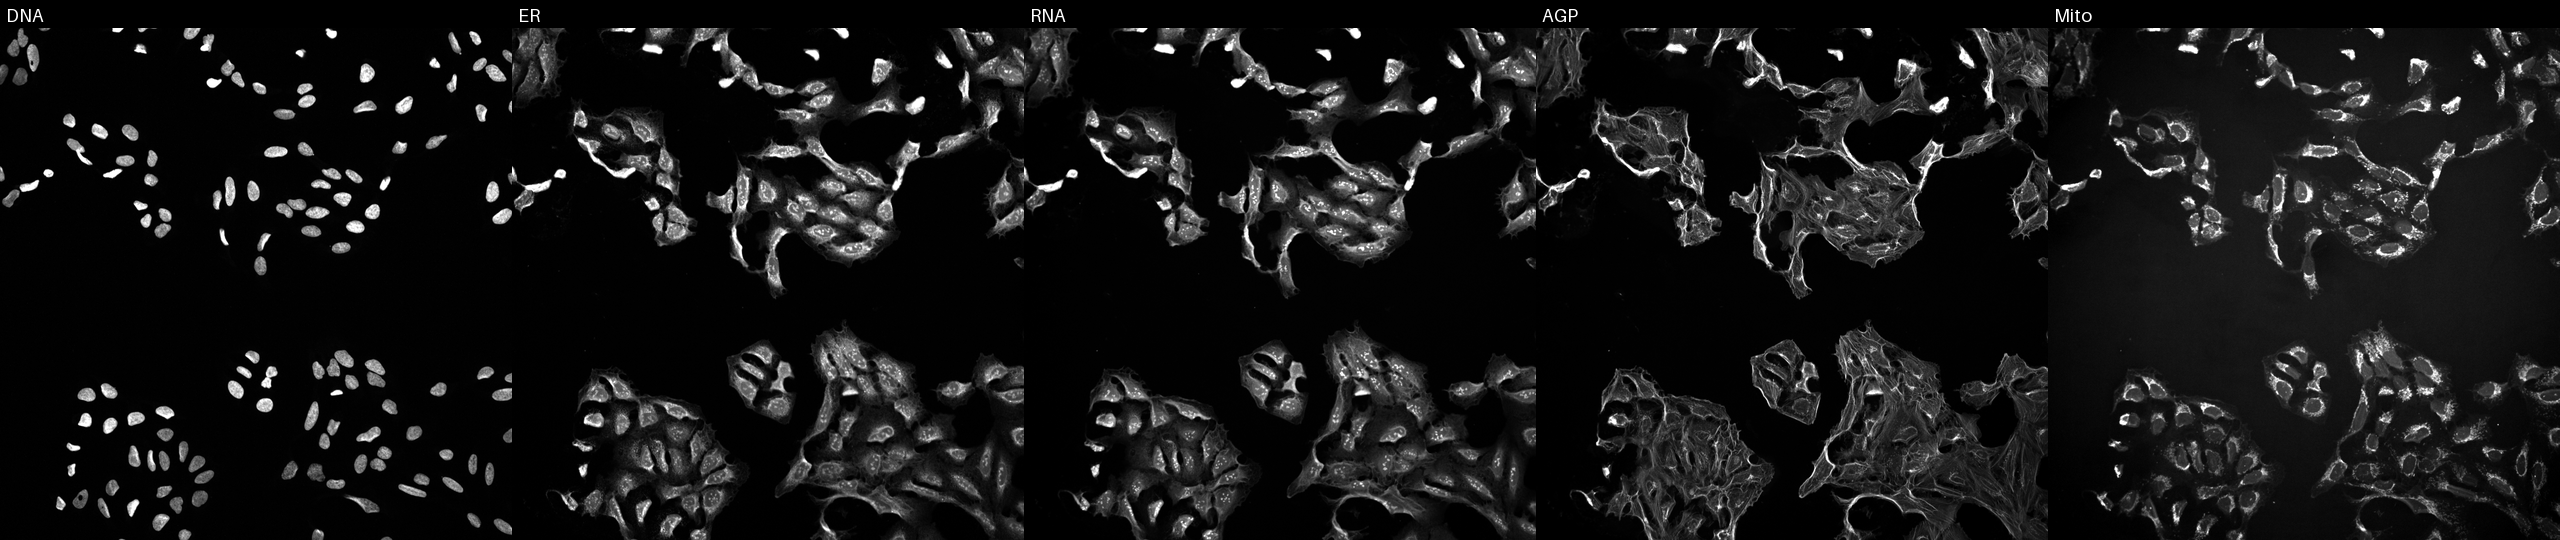
Five-channel Cell Painting image of U2OS cells treated with a small-molecule compound. From left to right: DNA, ER, RNA, AGP, and Mito.